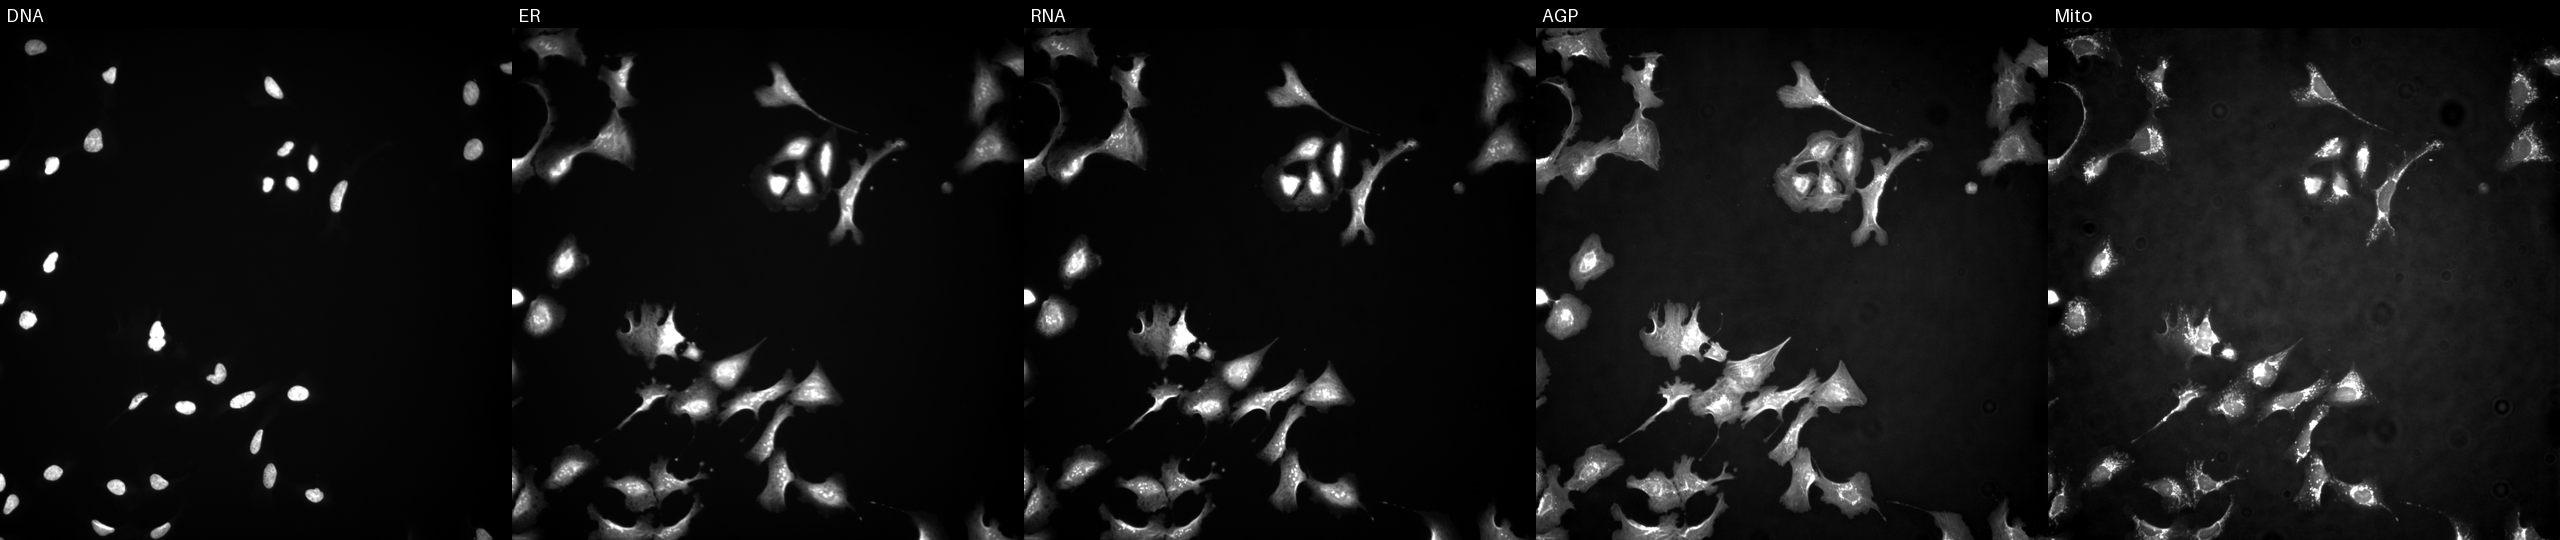
U2OS cells, Cell Painting assay, with EYA3 overexpressed (ORF). From left to right: DNA, ER, RNA, AGP, and Mito. Each panel is percentile-stretched 16-bit fluorescence. Source 4, plate BR00117035, well P08.